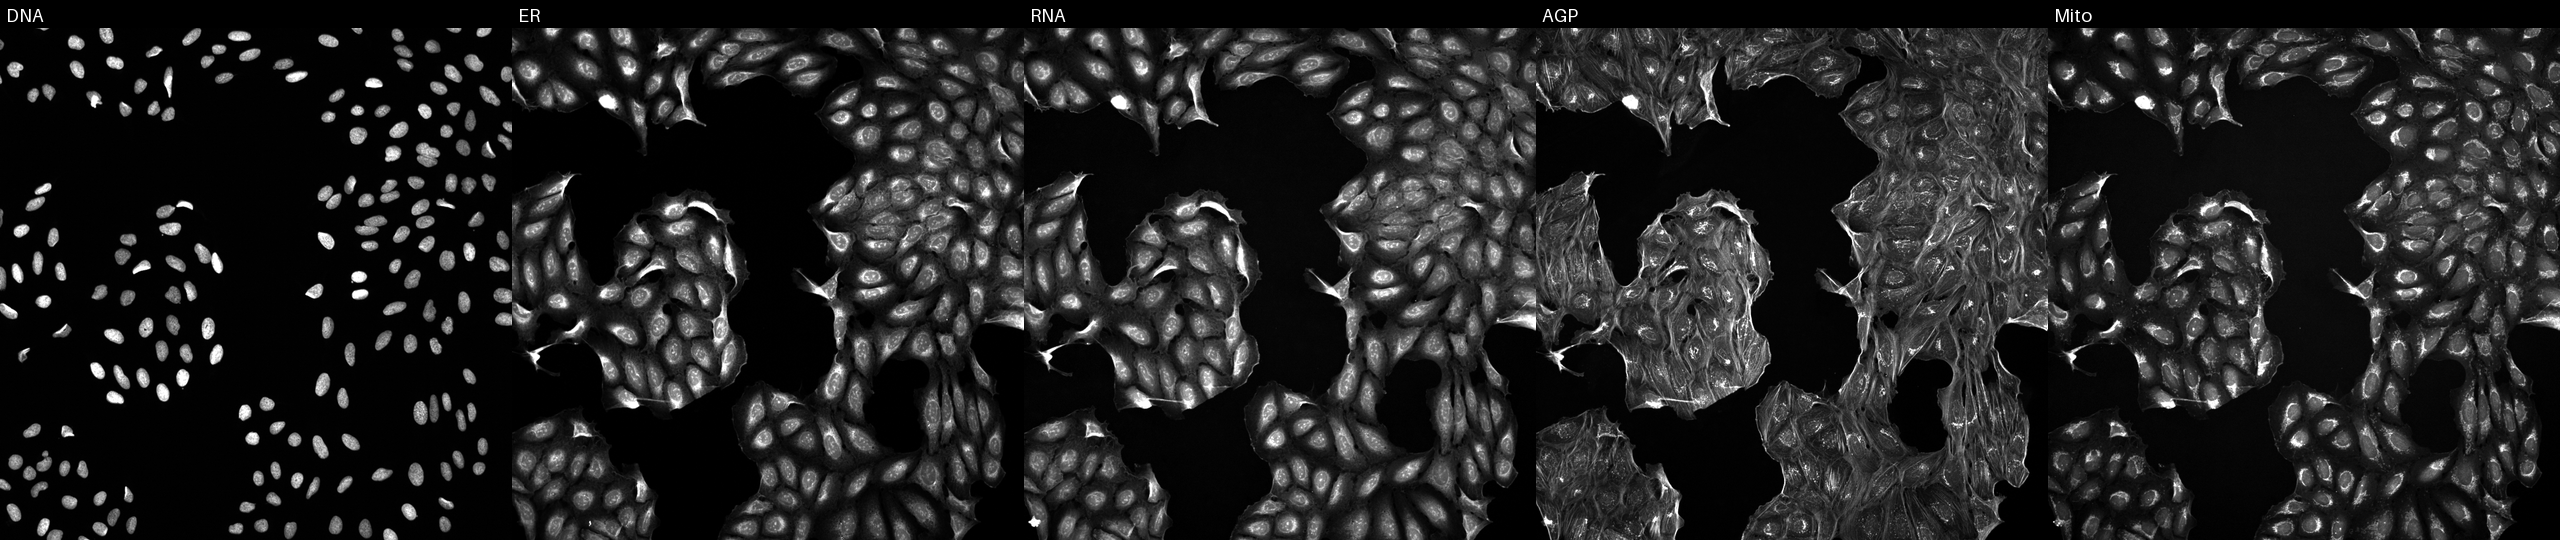
Five-channel Cell Painting image of U2OS cells treated with a small-molecule compound (JUMP id JCP2022_105456). The five panels, left to right, show Hoechst 33342, concanavalin A, SYTO 14, phalloidin and WGA, MitoTracker. Source 5, plate ACPJUM012, well C01.